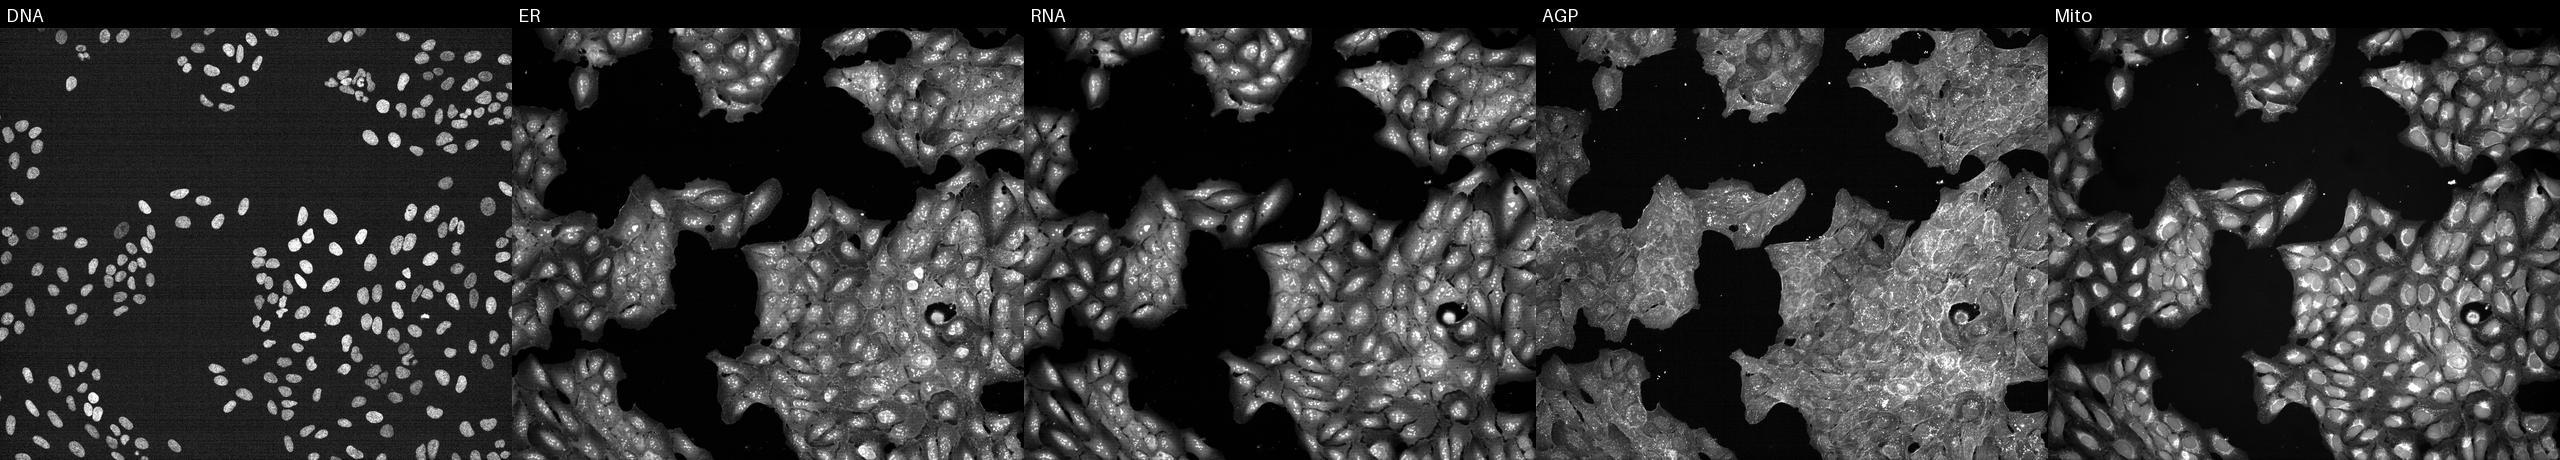
JUMP Cell Painting — TARGET2 plate. U2OS cells treated with a small-molecule compound (InChIKey PZBPKYOVPCNPJY-UHFFFAOYSA-N) (JUMP id JCP2022_071910). Panels show, left to right, DNA, ER, RNA, AGP, and Mito.